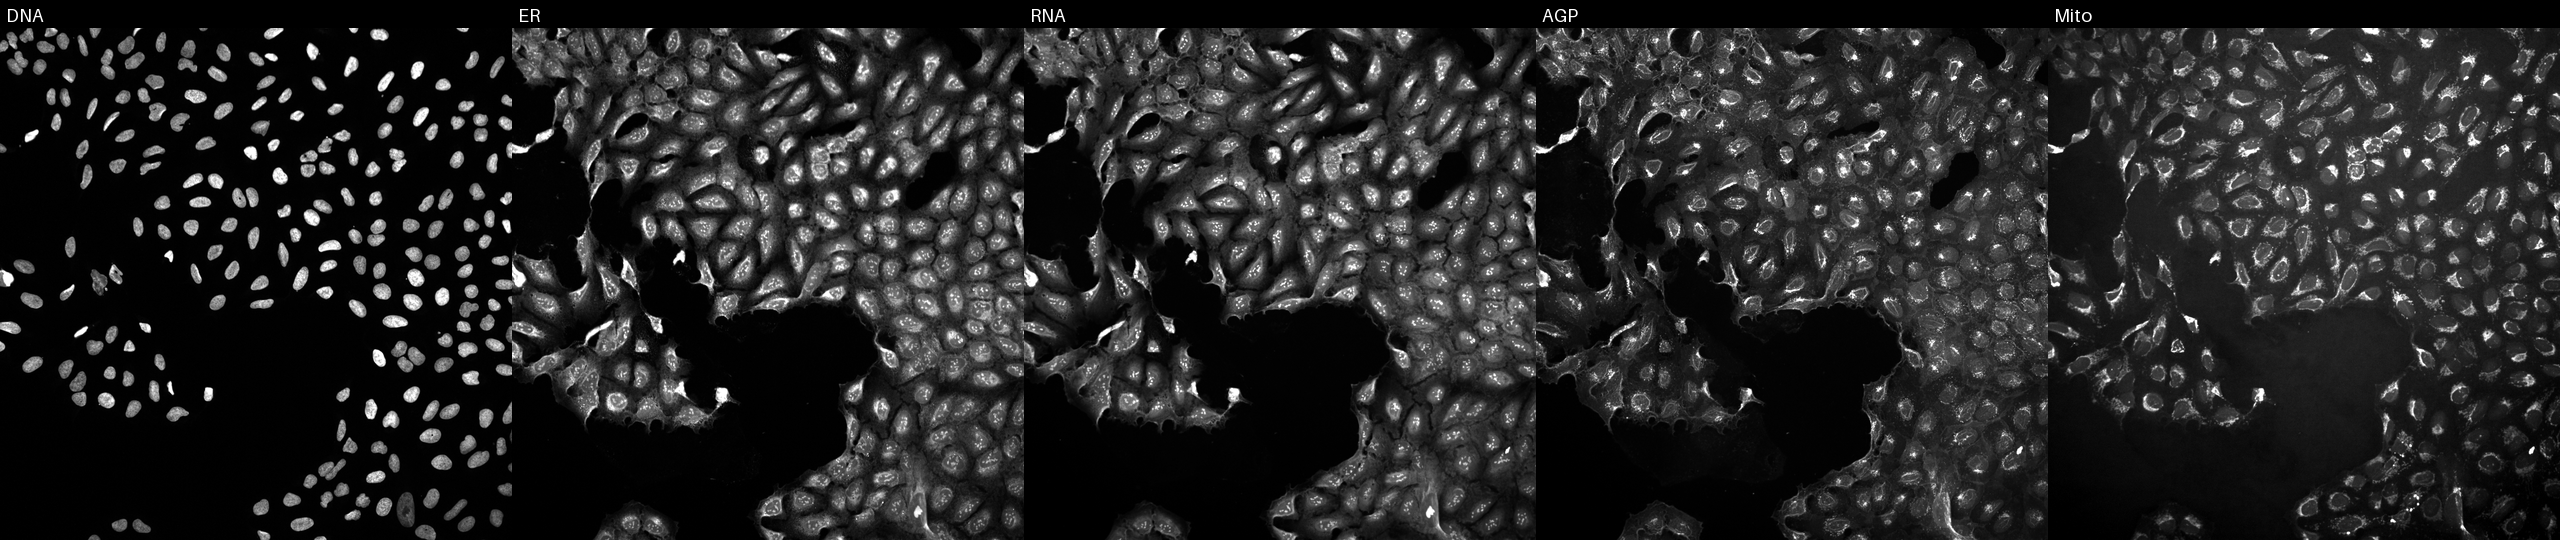
U2OS cells, Cell Painting assay, treated with a small-molecule compound (InChIKey PIMZUZSSNYHVCU-UHFFFAOYSA-N). Channels (left→right): Hoechst 33342, concanavalin A, SYTO 14, phalloidin and WGA, MitoTracker. Each panel is percentile-stretched 16-bit fluorescence.